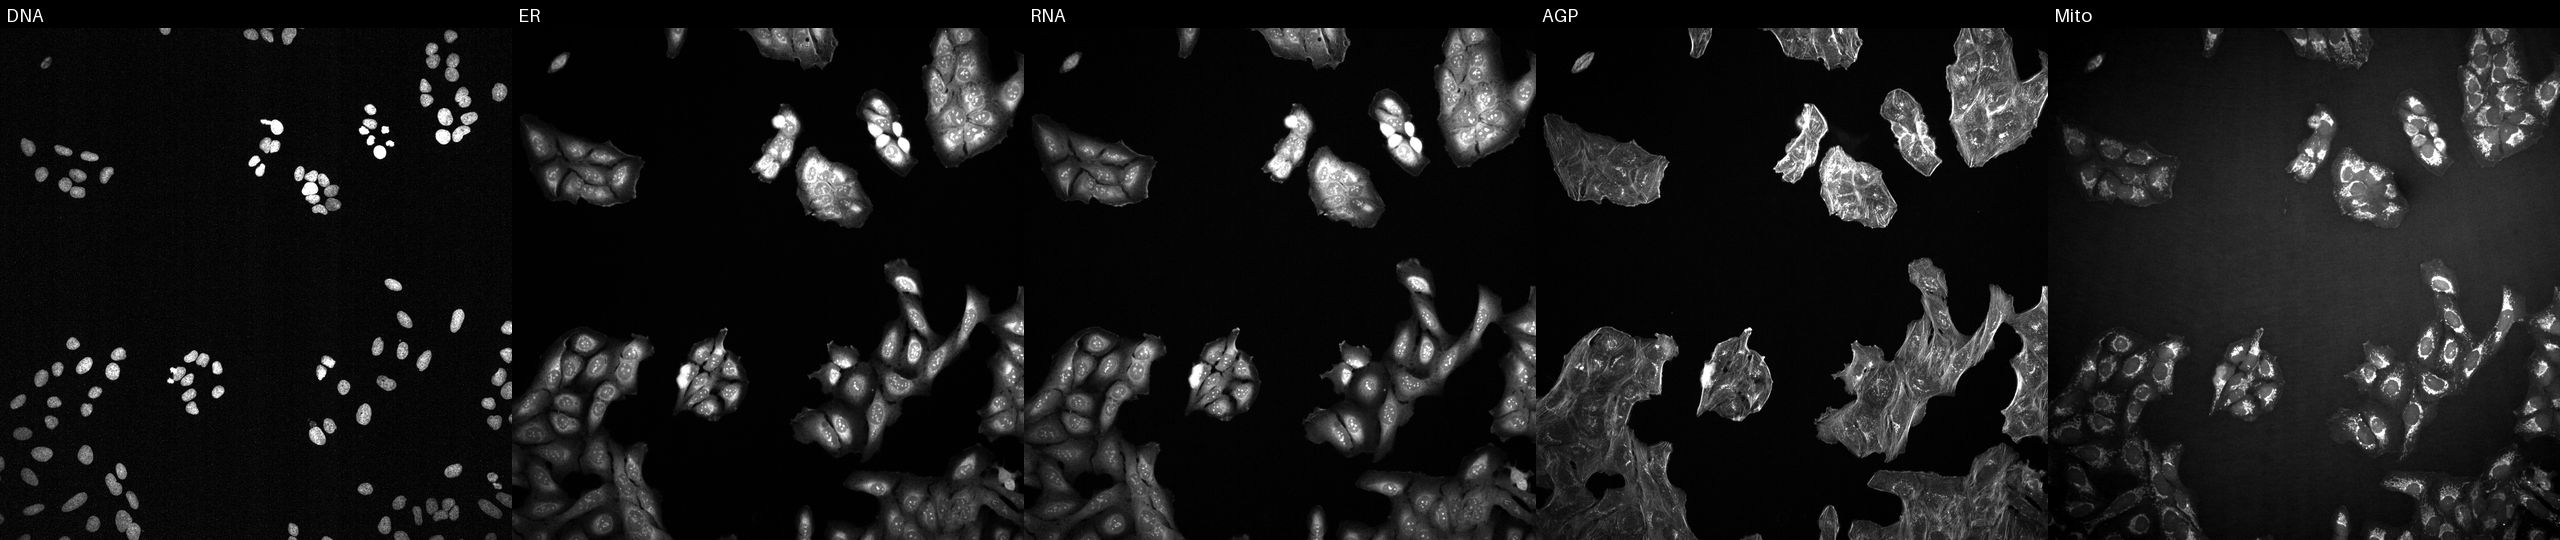
U2OS cells, Cell Painting assay, exposed to a small-molecule compound [SMILES: CC(C)C(=O)c1ccc(O)c(O)c1]. Panels show, left to right, DNA, ER, RNA, AGP, and Mito. Each panel is percentile-stretched 16-bit fluorescence. Source 2, plate 1053599503, well B03.